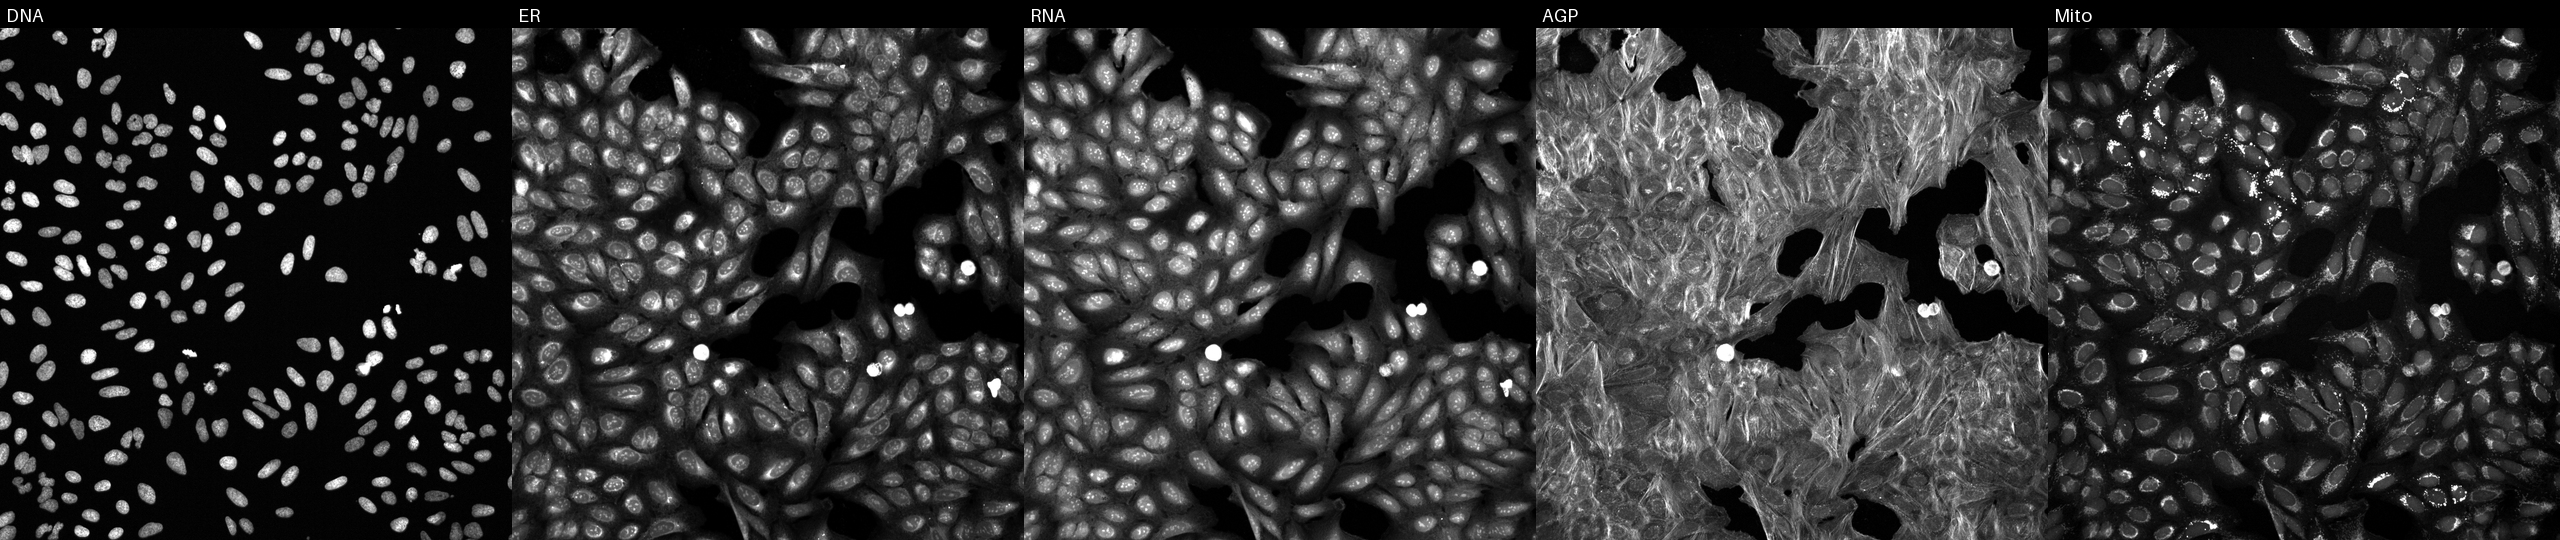
The five panels, left to right, show DNA (nuclei); ER (endoplasmic reticulum); RNA (nucleoli and cytoplasmic RNA); AGP (actin cytoskeleton, Golgi, and plasma membrane); Mito (mitochondria). U2OS osteosarcoma cells exposed to a small-molecule compound (InChIKey GWDBXASPSIQEOG-UHFFFAOYSA-N) (JUMP id JCP2022_028159). Cell Painting assay, JUMP-CP dataset. Source 6, plate 110000293082, well P16.